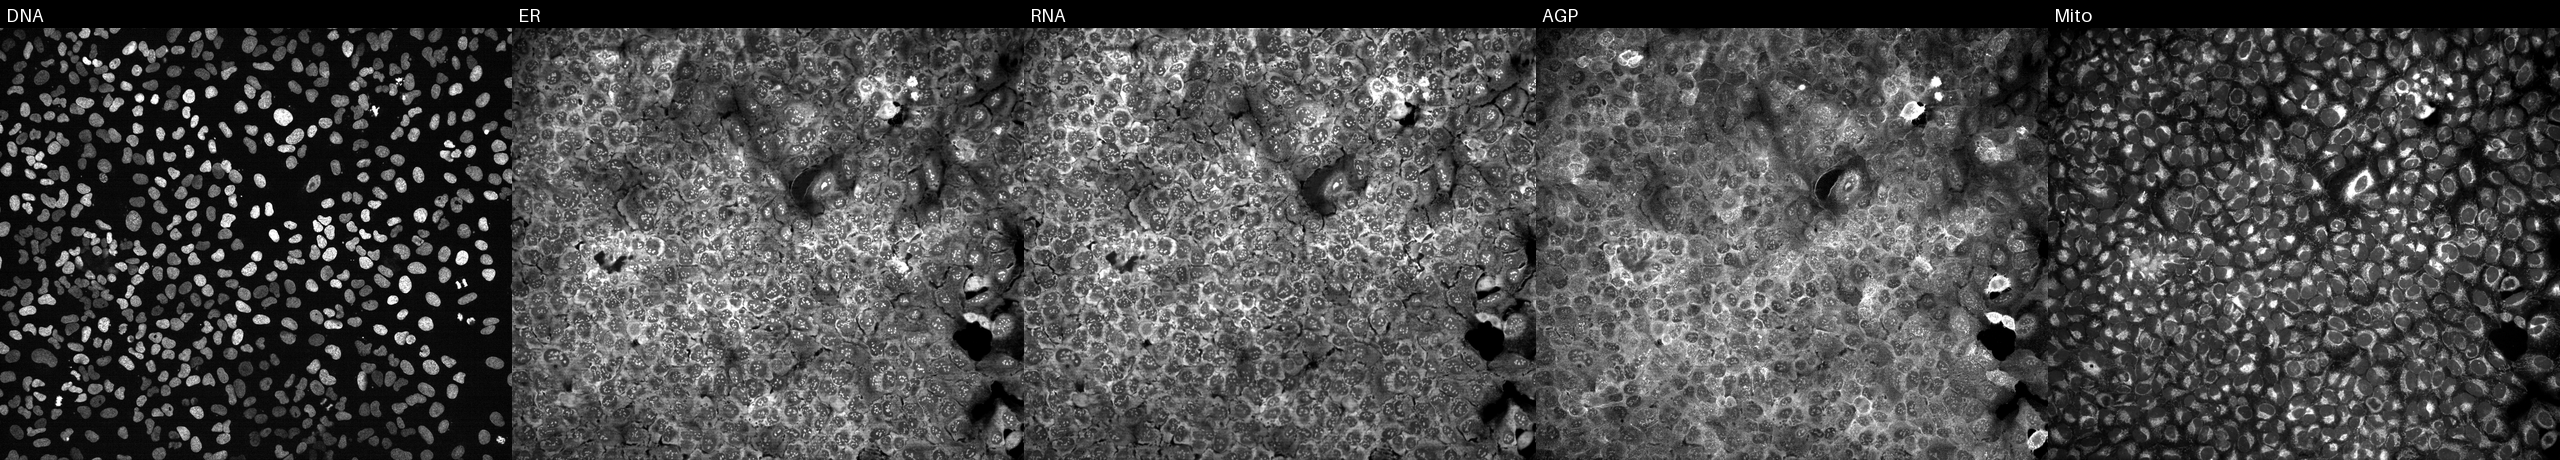
This image strip shows the five Cell Painting channels for a single field of U2OS cells CRISPR-edited to disrupt SLC28A2. From left to right: Hoechst 33342, concanavalin A, SYTO 14, phalloidin and WGA, MitoTracker. Source 13, plate CP-CC9-R4-03, well N13.